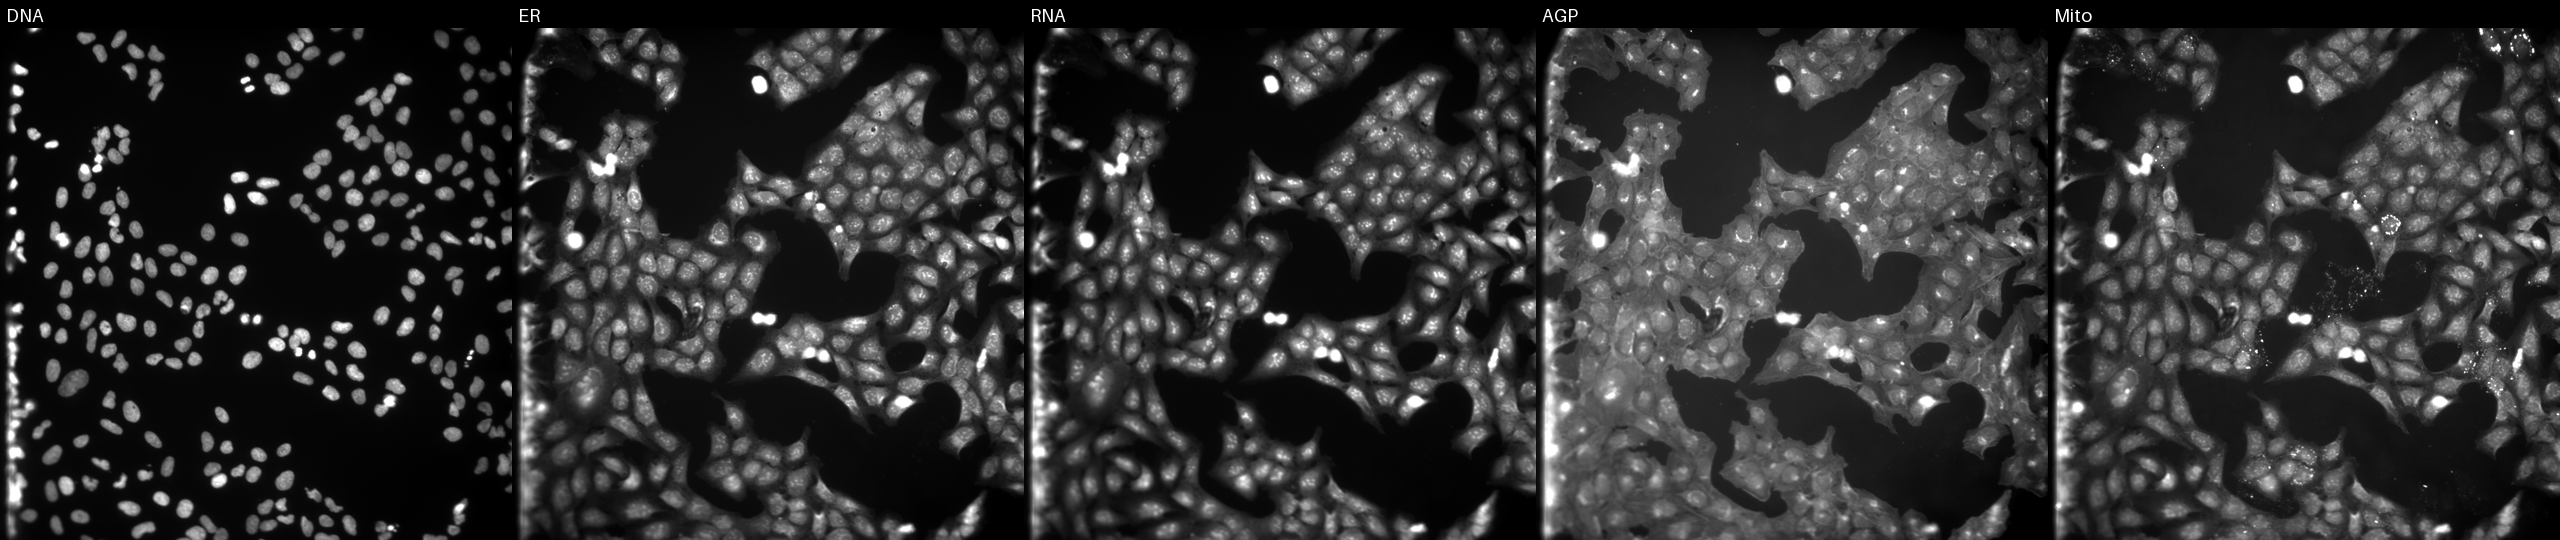
Five-channel Cell Painting image of U2OS cells treated with NVS-PAK1-1 (positive-control compound). From left to right: DNA, ER, RNA, AGP, and Mito.